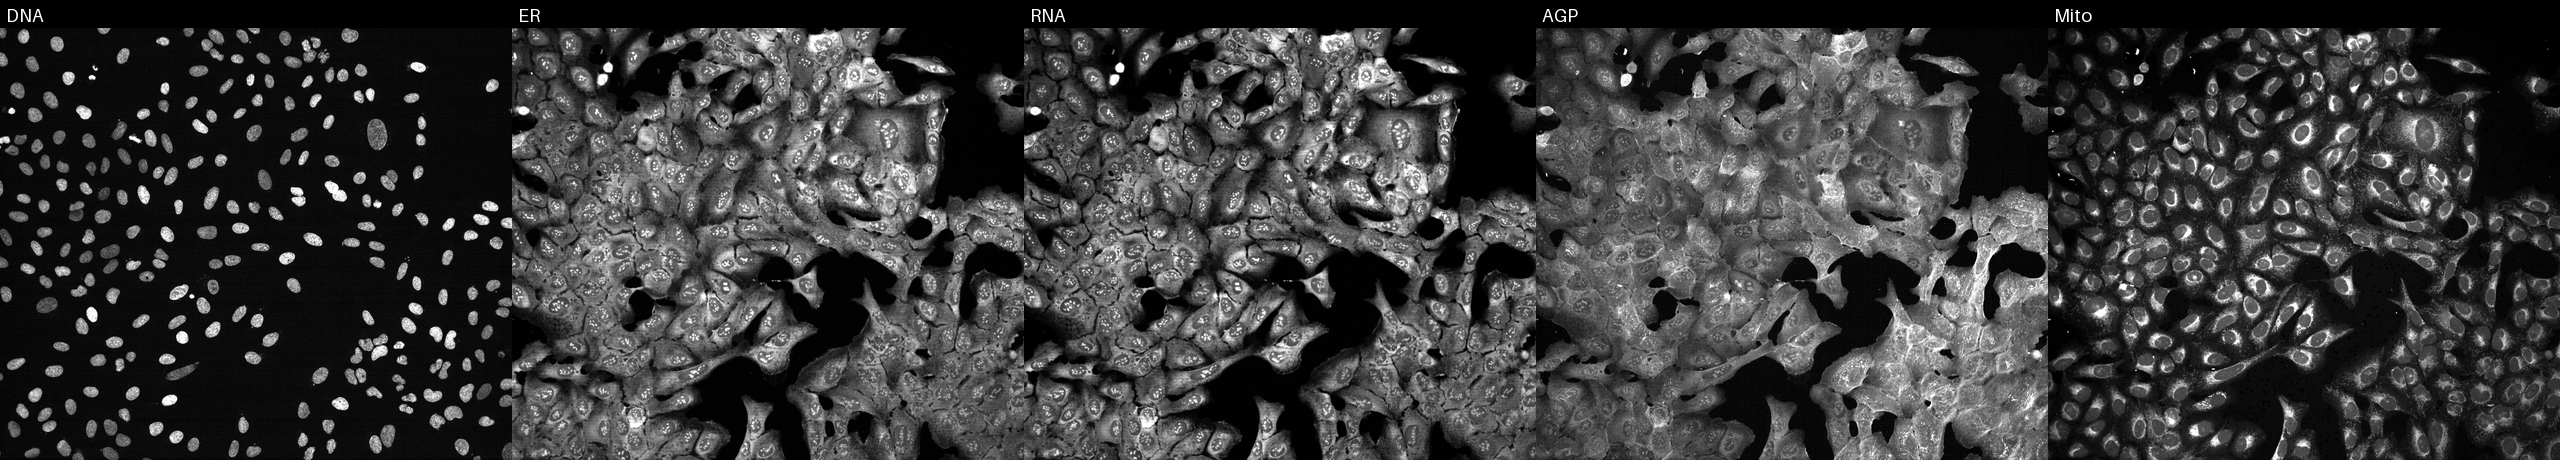
Five-channel Cell Painting image of U2OS cells with EEF1B2 knocked out by CRISPR (JUMP id JCP2022_802009). Panels show, left to right, Hoechst 33342, concanavalin A, SYTO 14, phalloidin and WGA, MitoTracker.